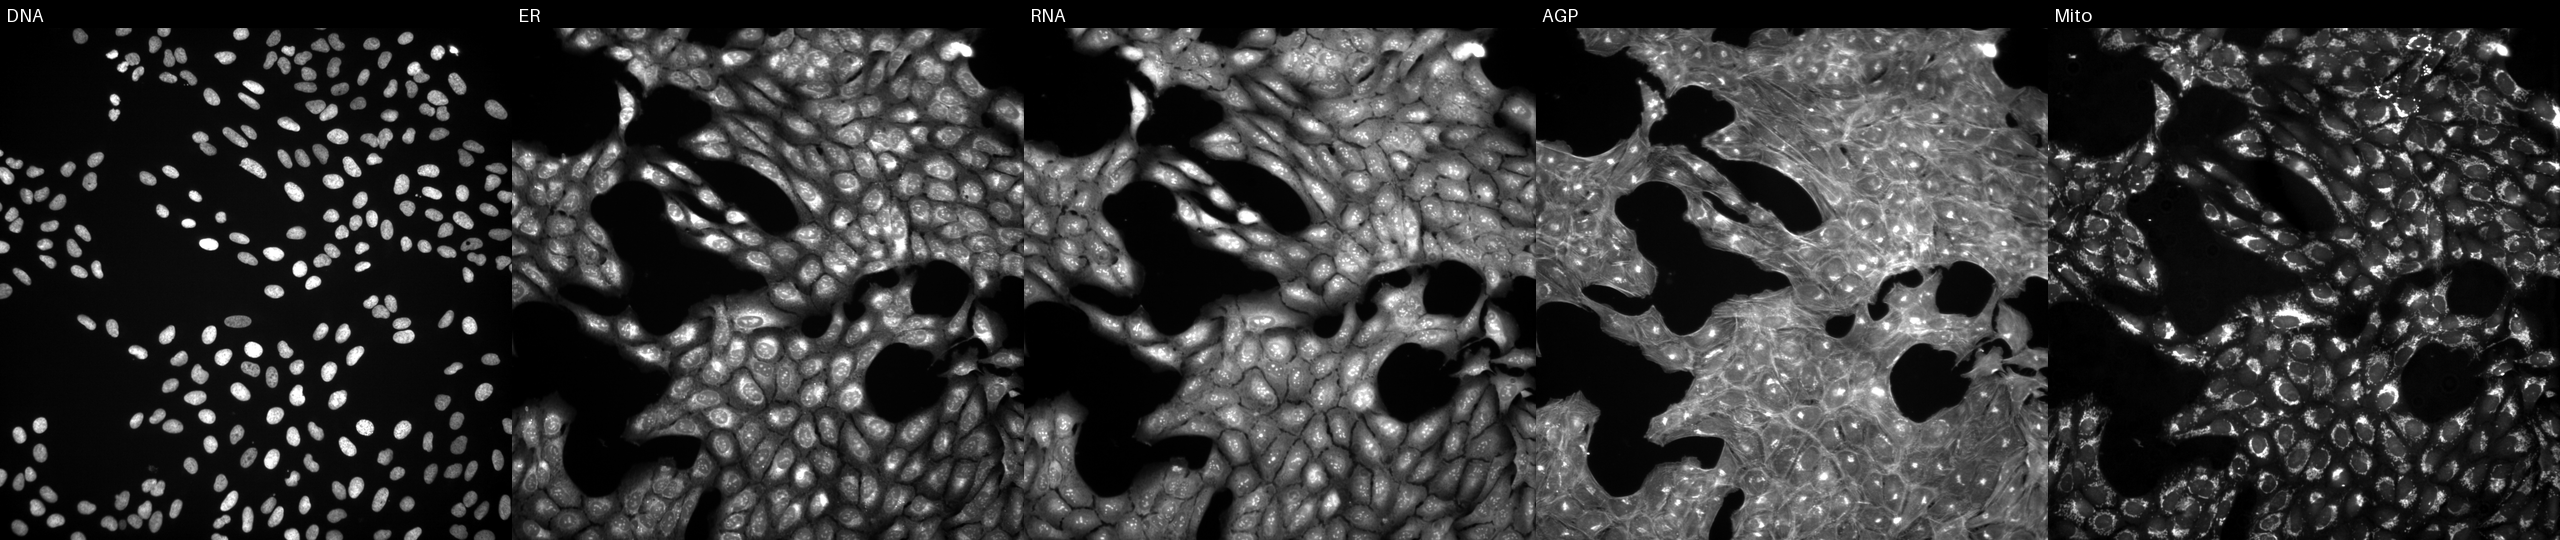
Five-channel Cell Painting image of U2OS cells treated with a small-molecule compound (InChIKey IYAYHZZWYNXHEQ-UHFFFAOYSA-N). Channels (left→right): DNA (nuclei); ER (endoplasmic reticulum); RNA (nucleoli and cytoplasmic RNA); AGP (actin cytoskeleton, Golgi, and plasma membrane); Mito (mitochondria). Source 3, plate JCPQC053, well K23.